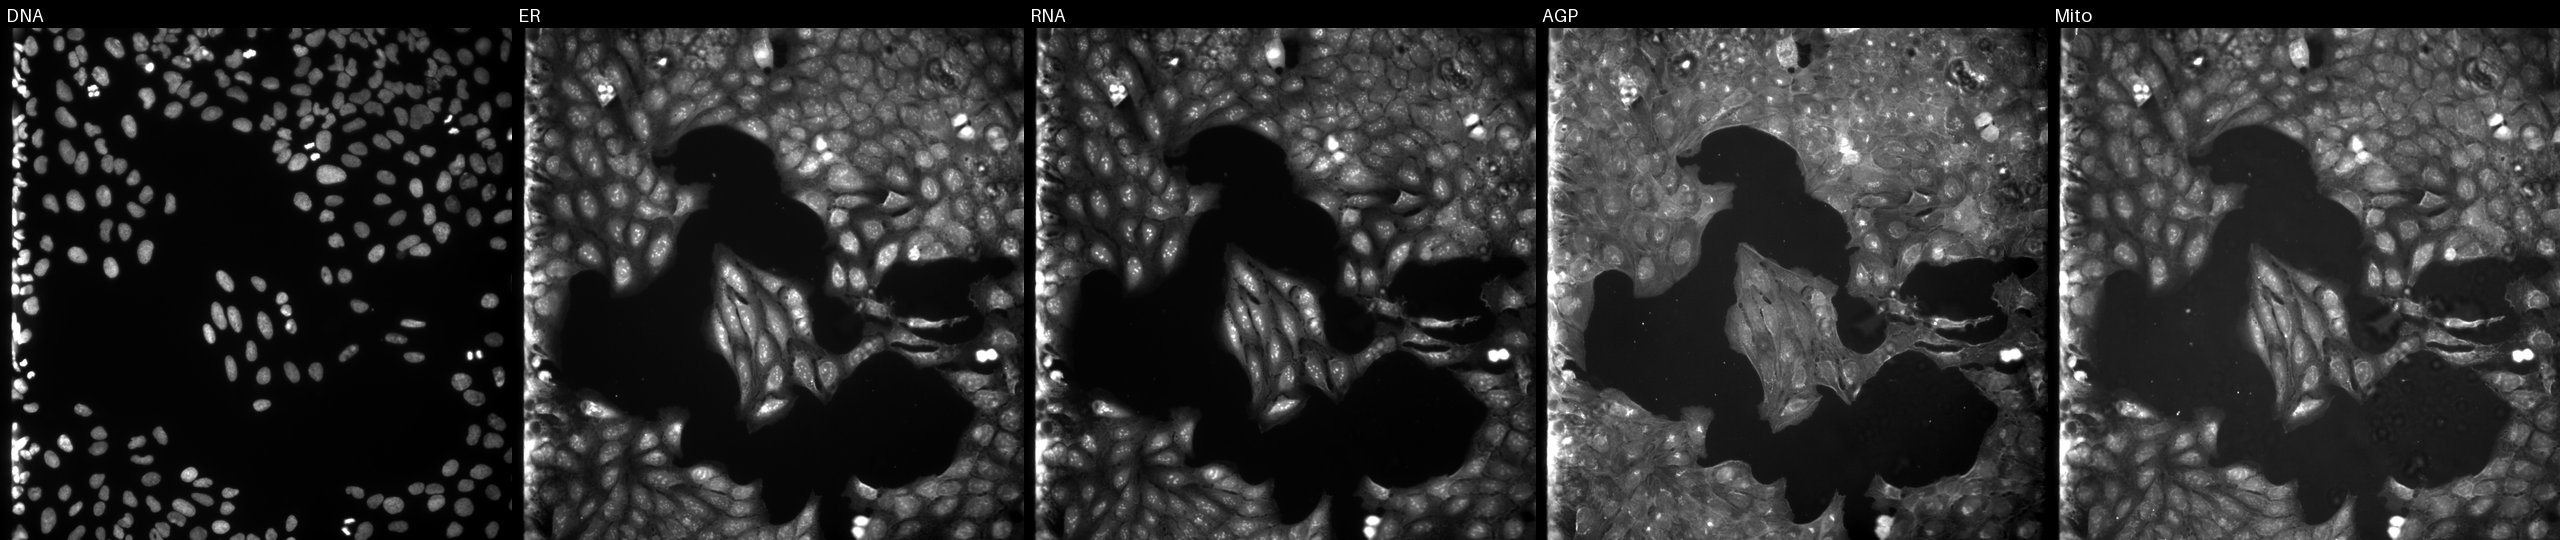
This image strip shows the five Cell Painting channels for a single field of U2OS cells exposed to a small-molecule compound (InChIKey KCLUBMVVJCKVBS-UHFFFAOYSA-N) (JUMP id JCP2022_043718). The five panels, left to right, show Hoechst 33342, concanavalin A, SYTO 14, phalloidin and WGA, MitoTracker. Source 9, plate GR00003382, well B16.